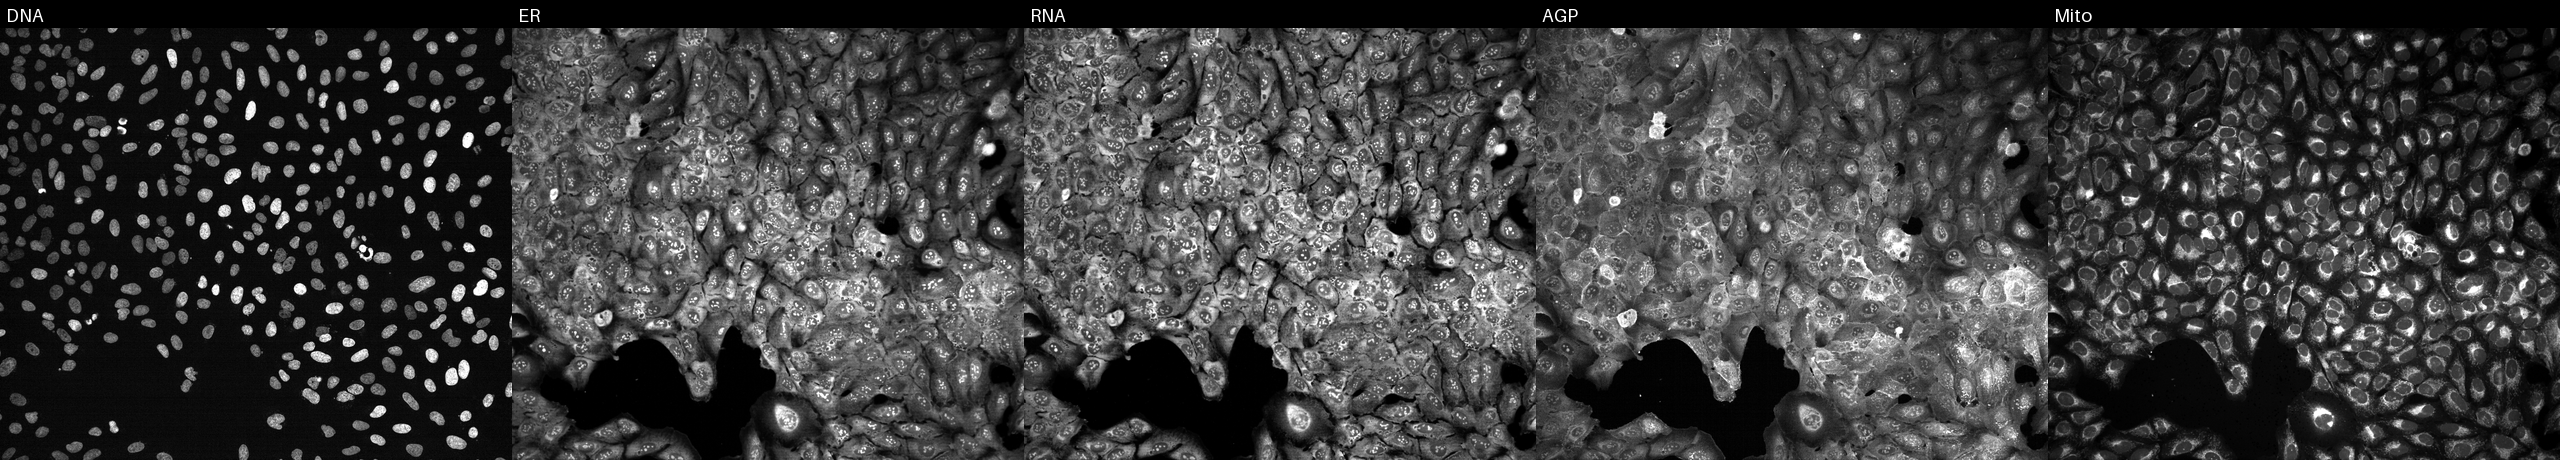
U2OS cells, Cell Painting assay, with F13A1 knocked out by CRISPR (JUMP id JCP2022_802230). The five panels, left to right, show DNA, ER, RNA, AGP, and Mito. Each panel is percentile-stretched 16-bit fluorescence.